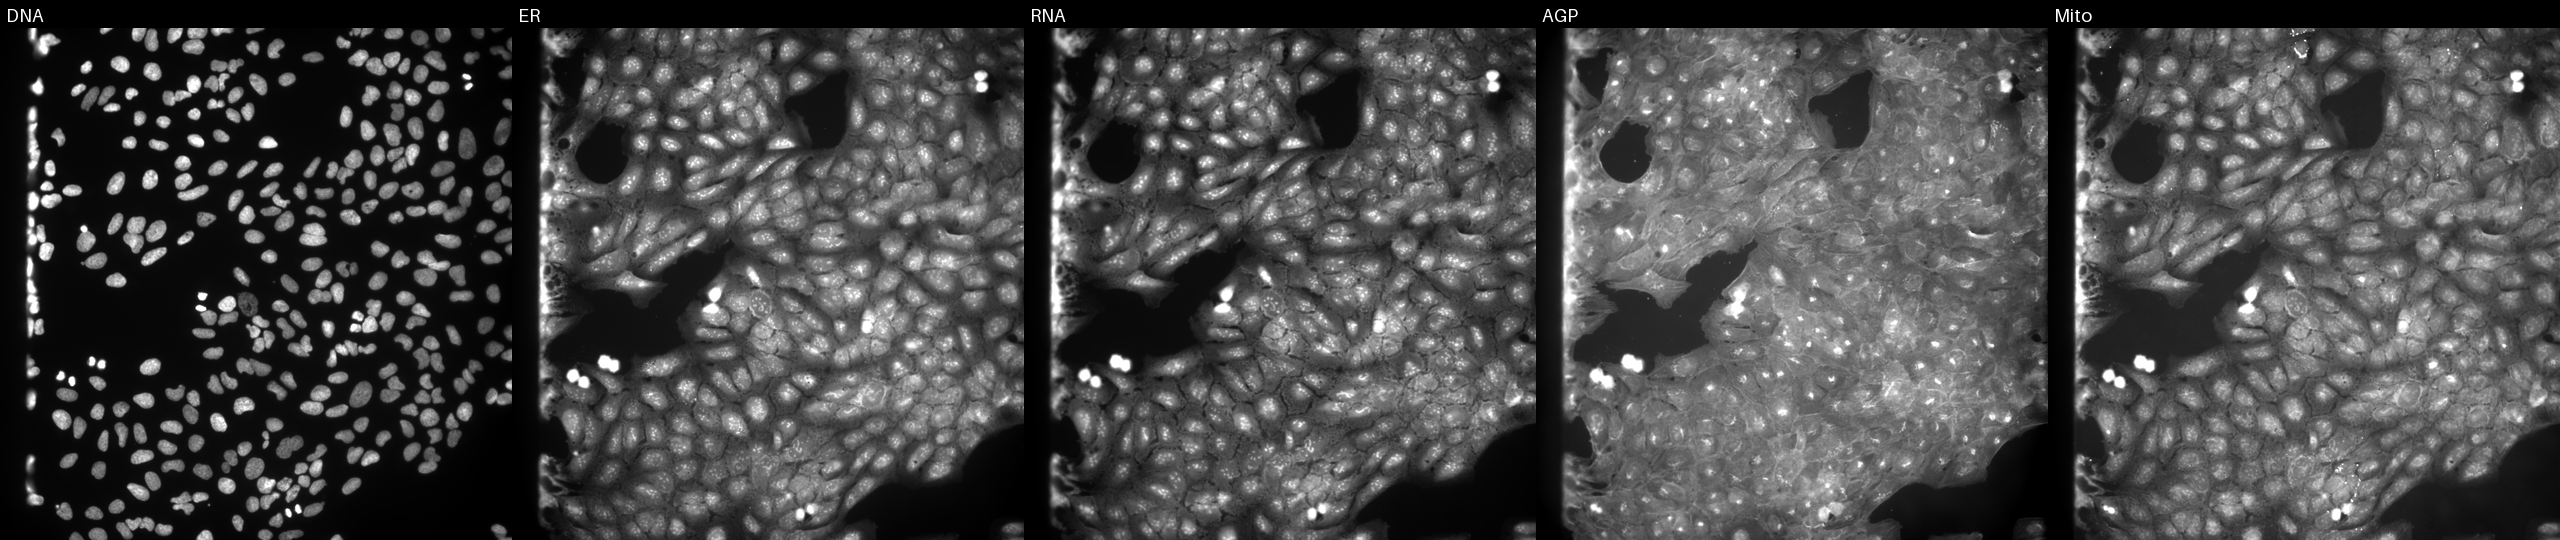
JUMP Cell Painting — COMPOUND plate. U2OS cells exposed to a small-molecule compound (InChIKey BISANUGBRLZNKT-UHFFFAOYSA-N). The five panels, left to right, show Hoechst 33342, concanavalin A, SYTO 14, phalloidin and WGA, MitoTracker. Source 9, plate GR00003382, well C11.